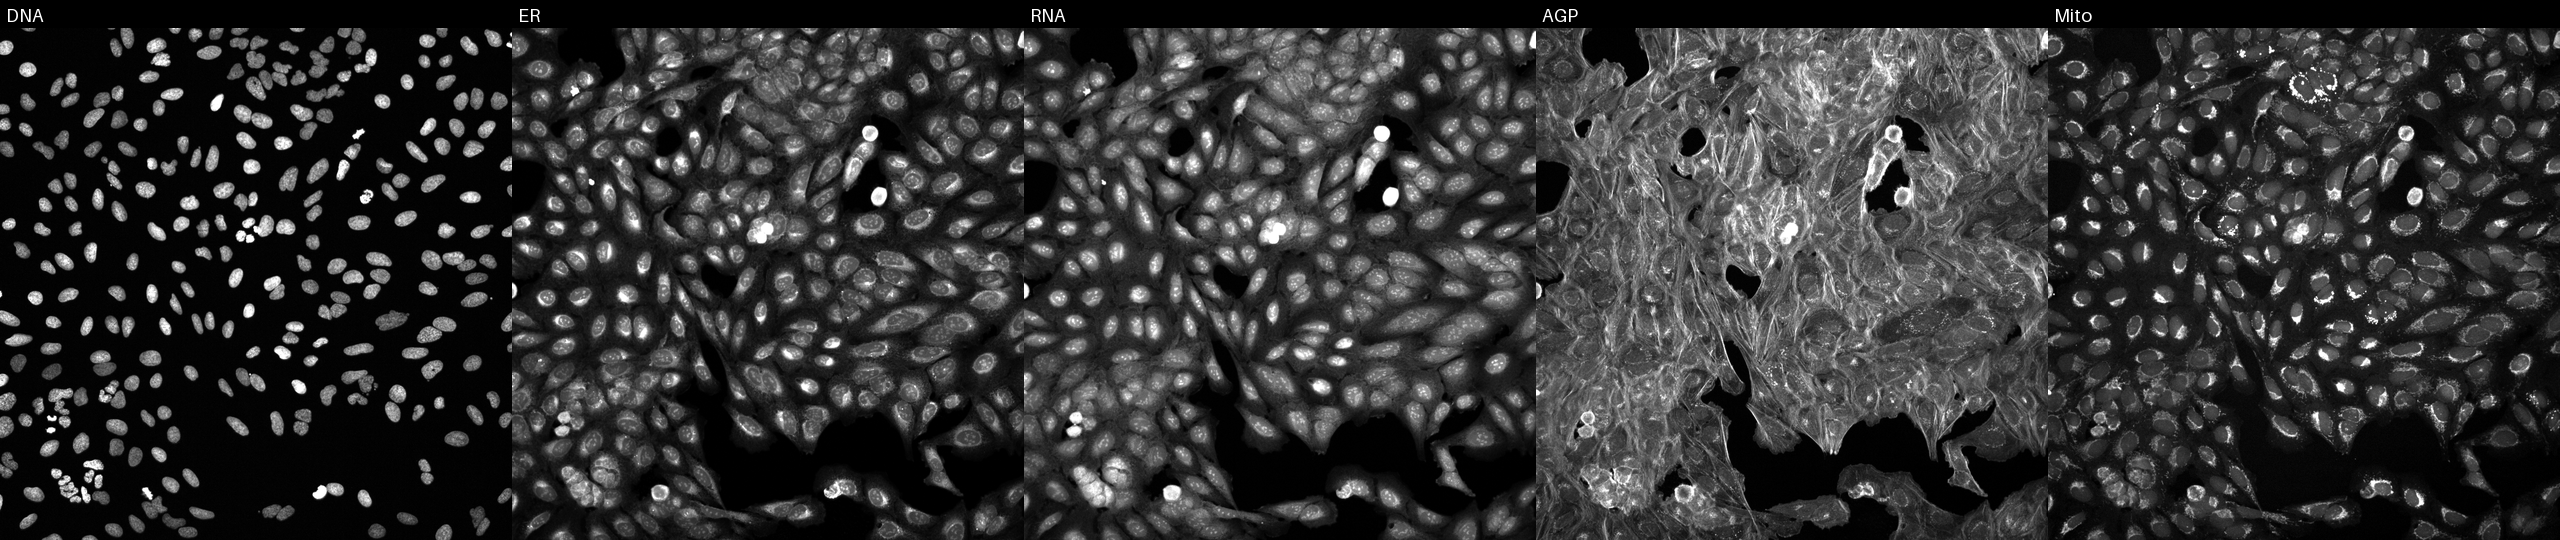
U2OS cells, Cell Painting assay, perturbed with a small-molecule compound (InChIKey PZBALKHHYQXATJ-UHFFFAOYSA-N). The five panels, left to right, show Hoechst 33342, concanavalin A, SYTO 14, phalloidin and WGA, MitoTracker. Each panel is percentile-stretched 16-bit fluorescence. Source 6, plate 110000293083, well F06.